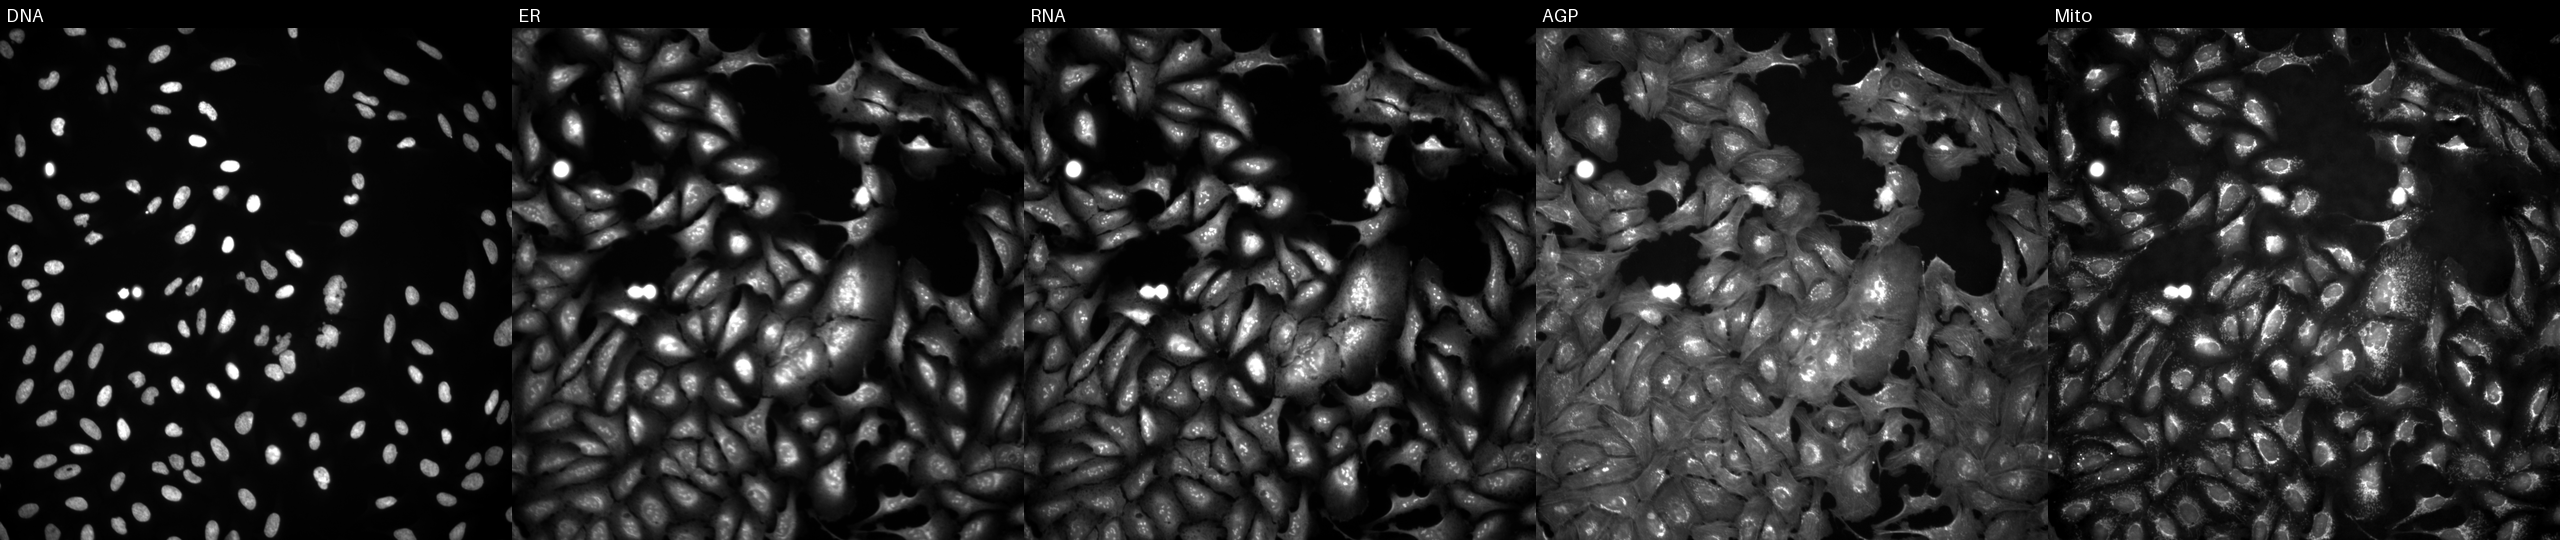
Five-channel Cell Painting image of U2OS cells overexpressing ACVR1B via ORF transduction. From left to right: Hoechst 33342, concanavalin A, SYTO 14, phalloidin and WGA, MitoTracker.